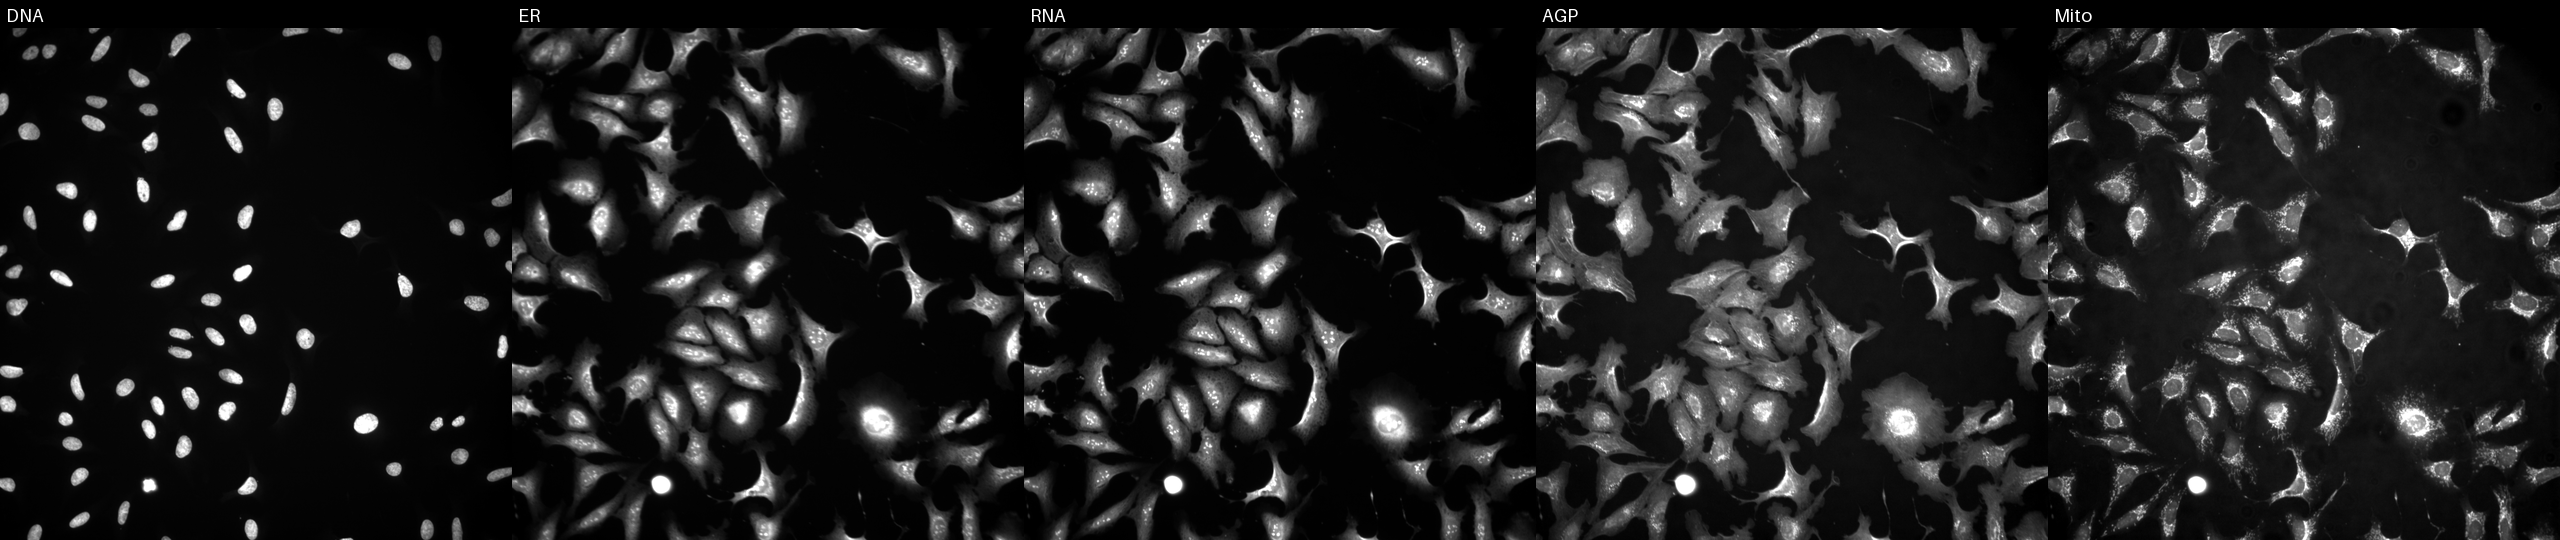
High-content fluorescence microscopy (Cell Painting). Cell line: U2OS. Perturbation: transduced with an ORF construct for GNAS (JUMP id JCP2022_914431). Panels show, left to right, Hoechst 33342, concanavalin A, SYTO 14, phalloidin and WGA, MitoTracker.